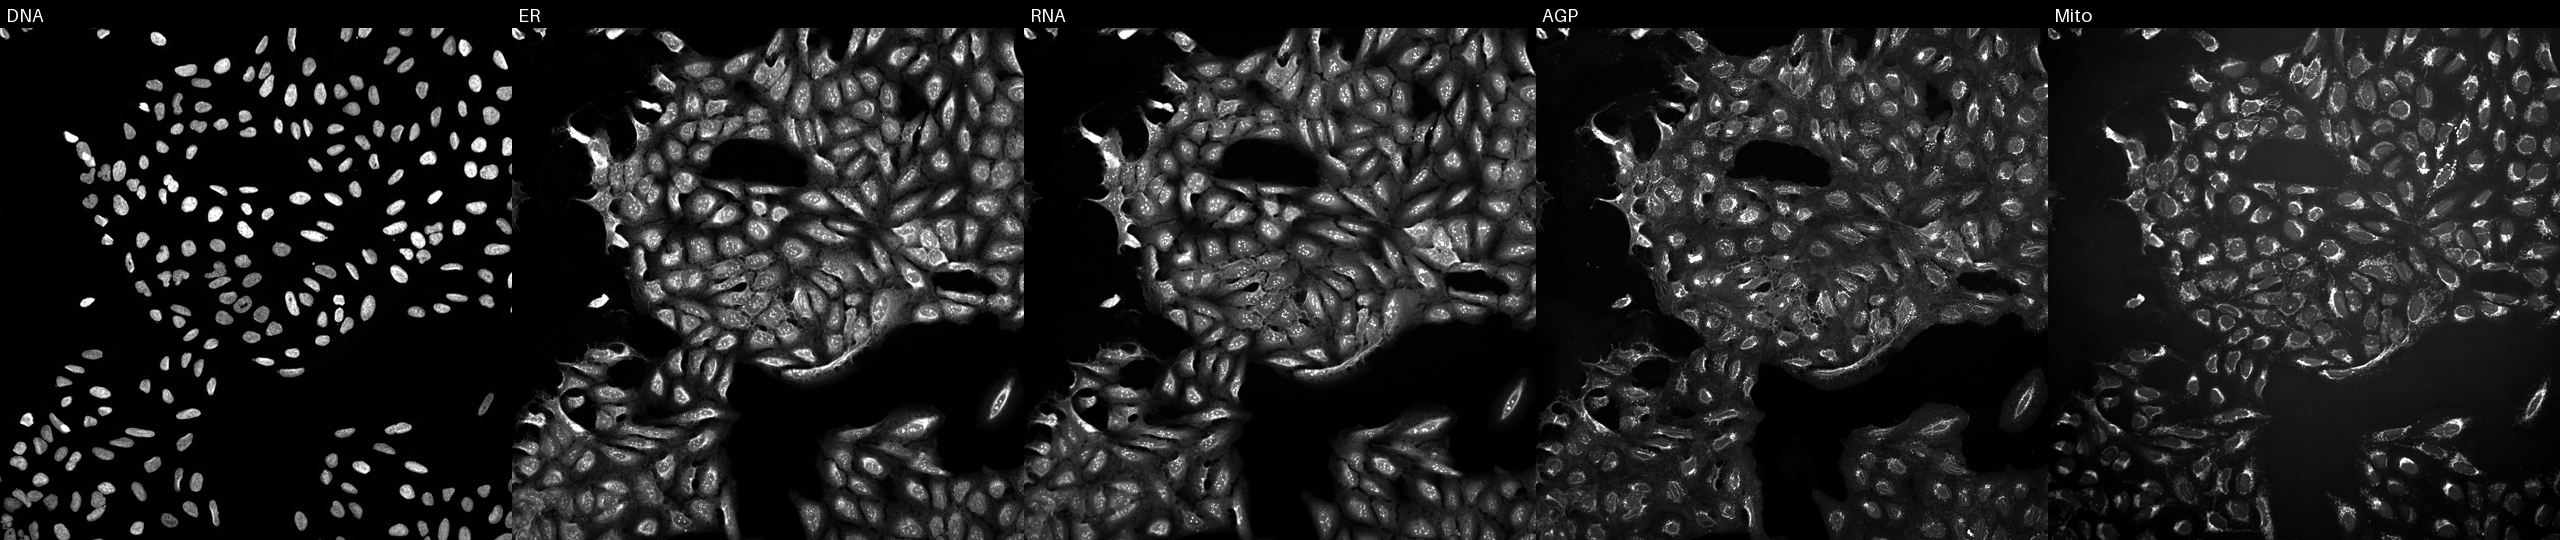
Panels show, left to right, DNA (nuclei); ER (endoplasmic reticulum); RNA (nucleoli and cytoplasmic RNA); AGP (actin cytoskeleton, Golgi, and plasma membrane); Mito (mitochondria). U2OS osteosarcoma cells exposed to a small-molecule compound (JUMP id JCP2022_106781). Cell Painting assay, JUMP-CP dataset. Source 10, plate Dest210803-153958, well J06.